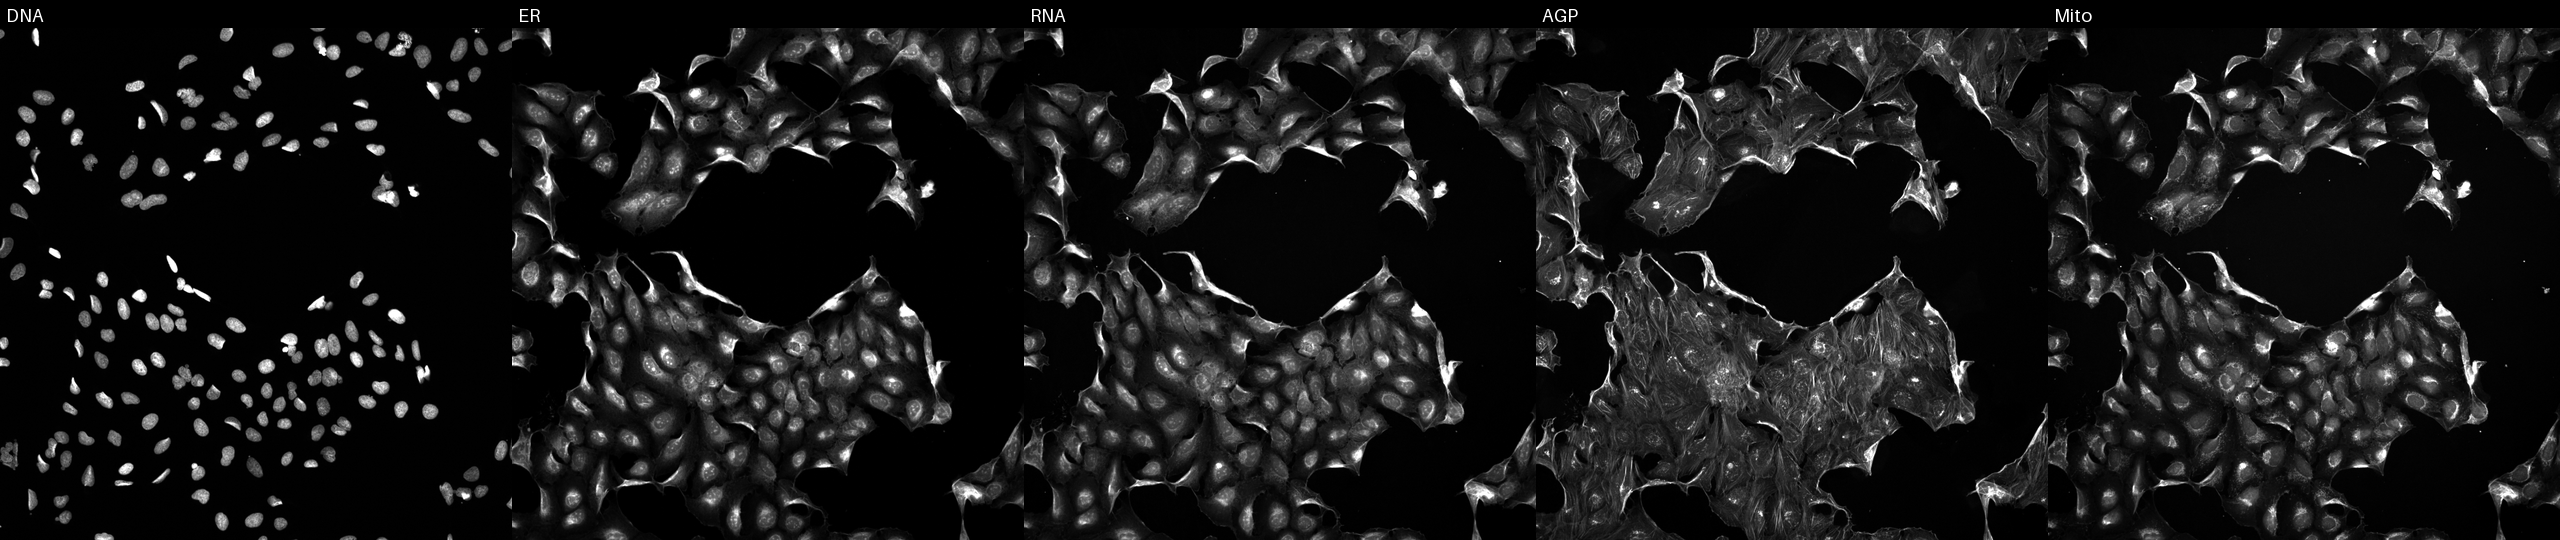
JUMP Cell Painting — COMPOUND plate. U2OS cells exposed to the positive-control compound TC-S-7004. The five panels, left to right, show DNA (nuclei); ER (endoplasmic reticulum); RNA (nucleoli and cytoplasmic RNA); AGP (actin cytoskeleton, Golgi, and plasma membrane); Mito (mitochondria).